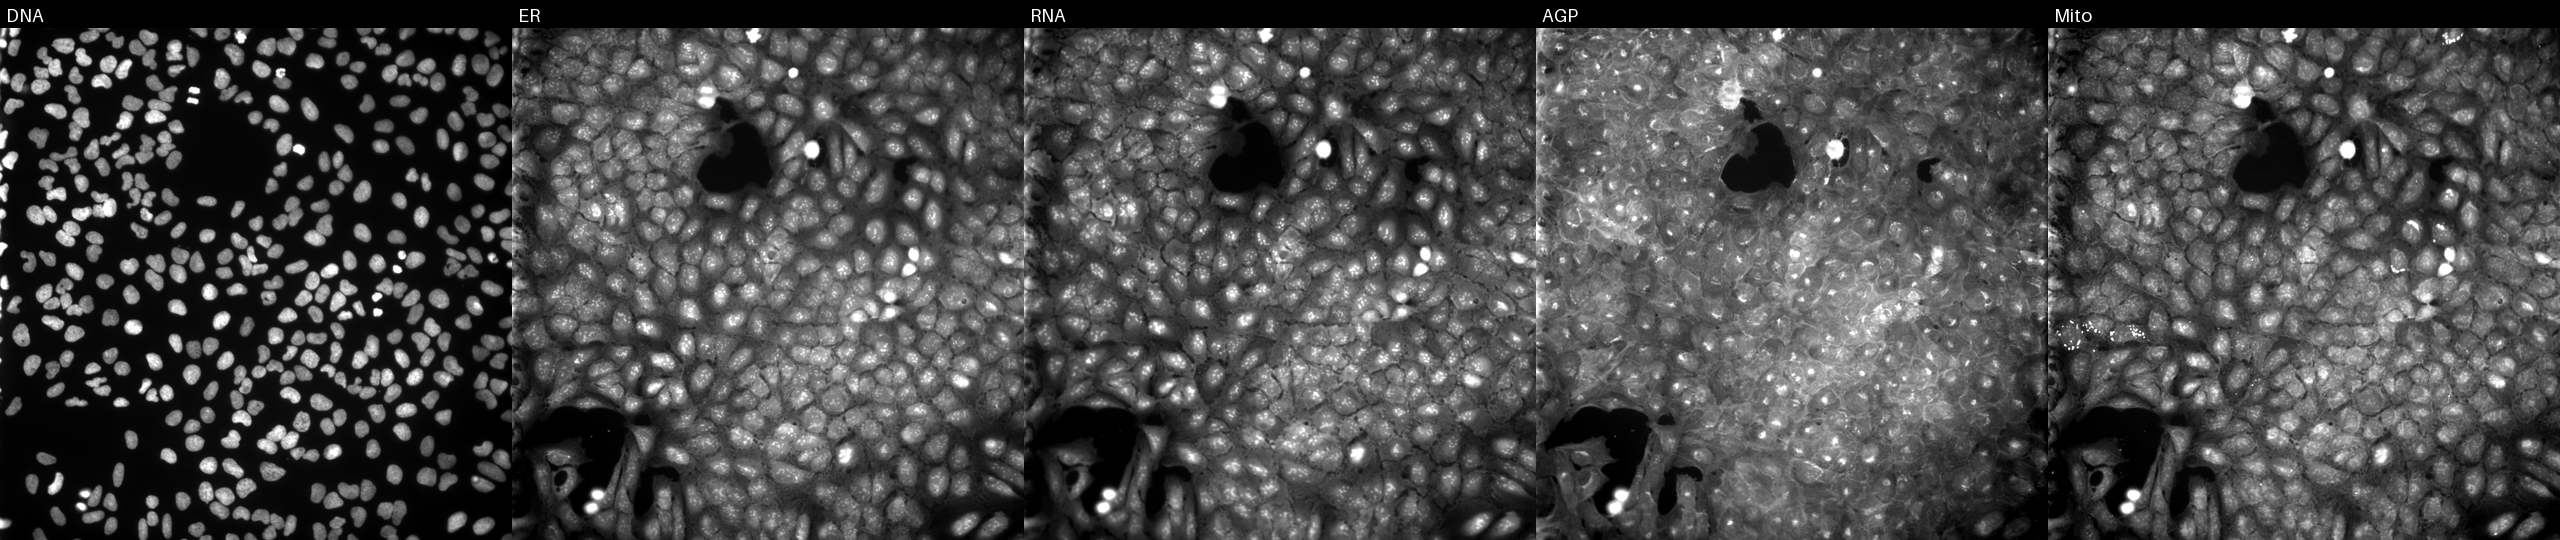
U2OS cells, Cell Painting assay, treated with a small-molecule compound (InChIKey YDJBOMLTXNLGNI-UHFFFAOYSA-N). Channels (left→right): DNA (nuclei); ER (endoplasmic reticulum); RNA (nucleoli and cytoplasmic RNA); AGP (actin cytoskeleton, Golgi, and plasma membrane); Mito (mitochondria). Each panel is percentile-stretched 16-bit fluorescence.